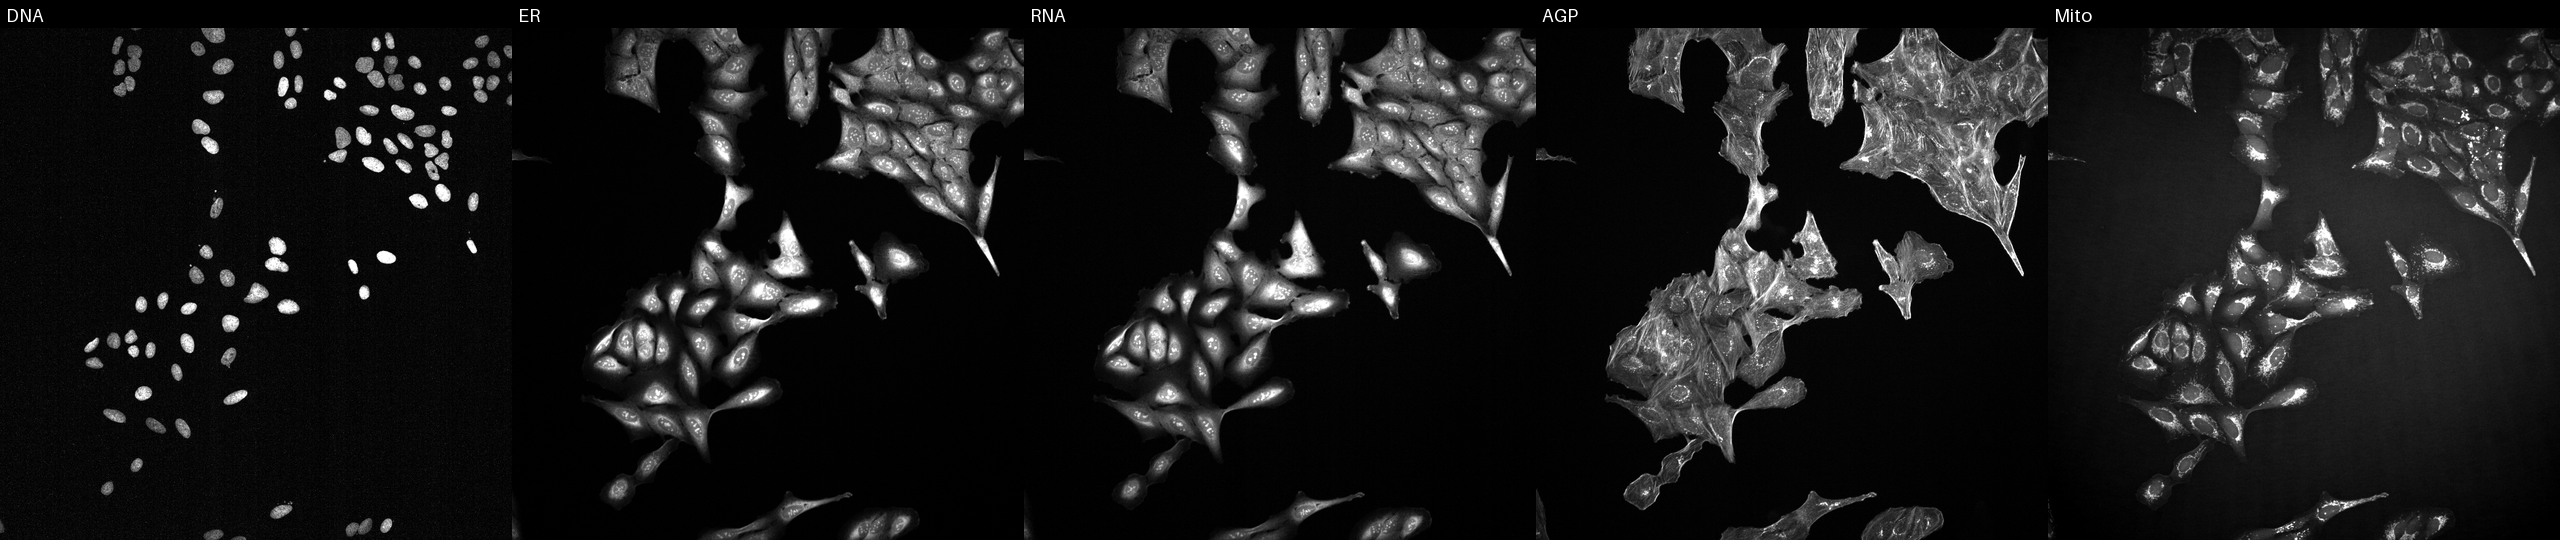
Five-channel Cell Painting image of U2OS cells perturbed with a small-molecule compound (JUMP id JCP2022_047559). The five panels, left to right, show Hoechst 33342, concanavalin A, SYTO 14, phalloidin and WGA, MitoTracker. Source 2, plate 1053599503, well B21.